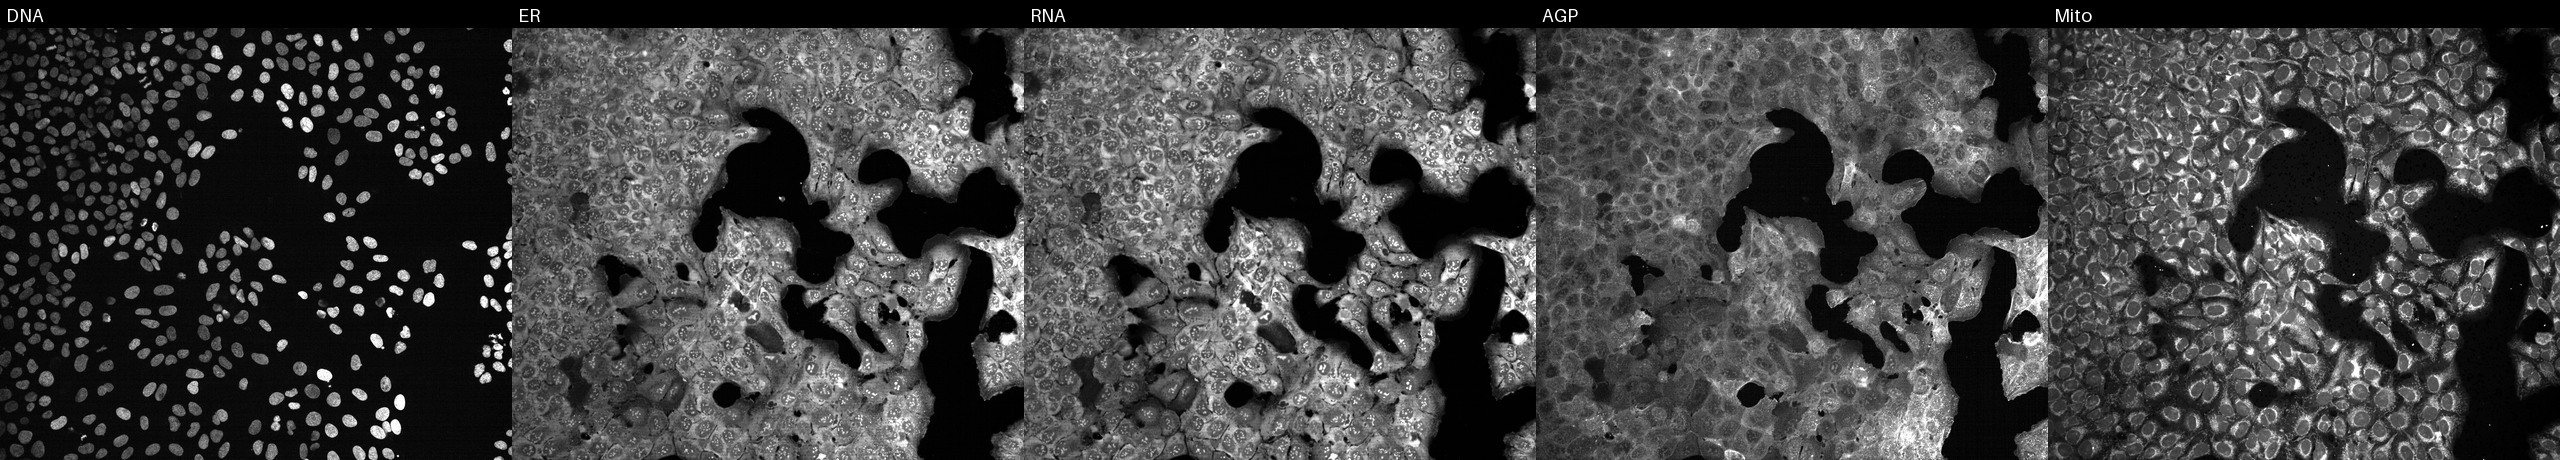
Panels show, left to right, DNA, ER, RNA, AGP, and Mito. U2OS osteosarcoma cells treated with LY2109761 (positive-control compound). Cell Painting assay, JUMP-CP dataset.